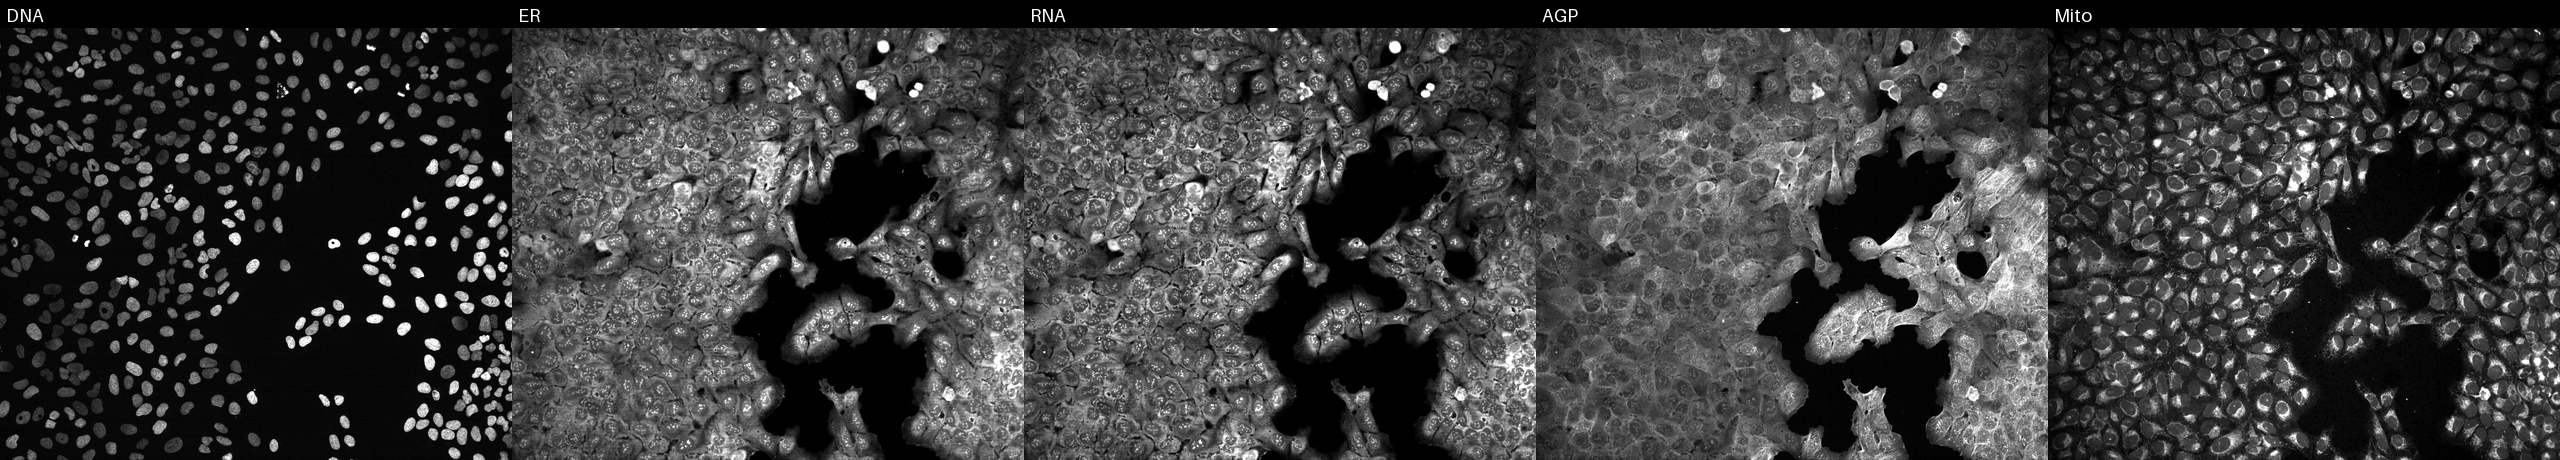
JUMP Cell Painting — CRISPR plate. U2OS cells treated with DMSO vehicle only (negative control) (JUMP id JCP2022_033924). Channels (left→right): Hoechst 33342, concanavalin A, SYTO 14, phalloidin and WGA, MitoTracker.